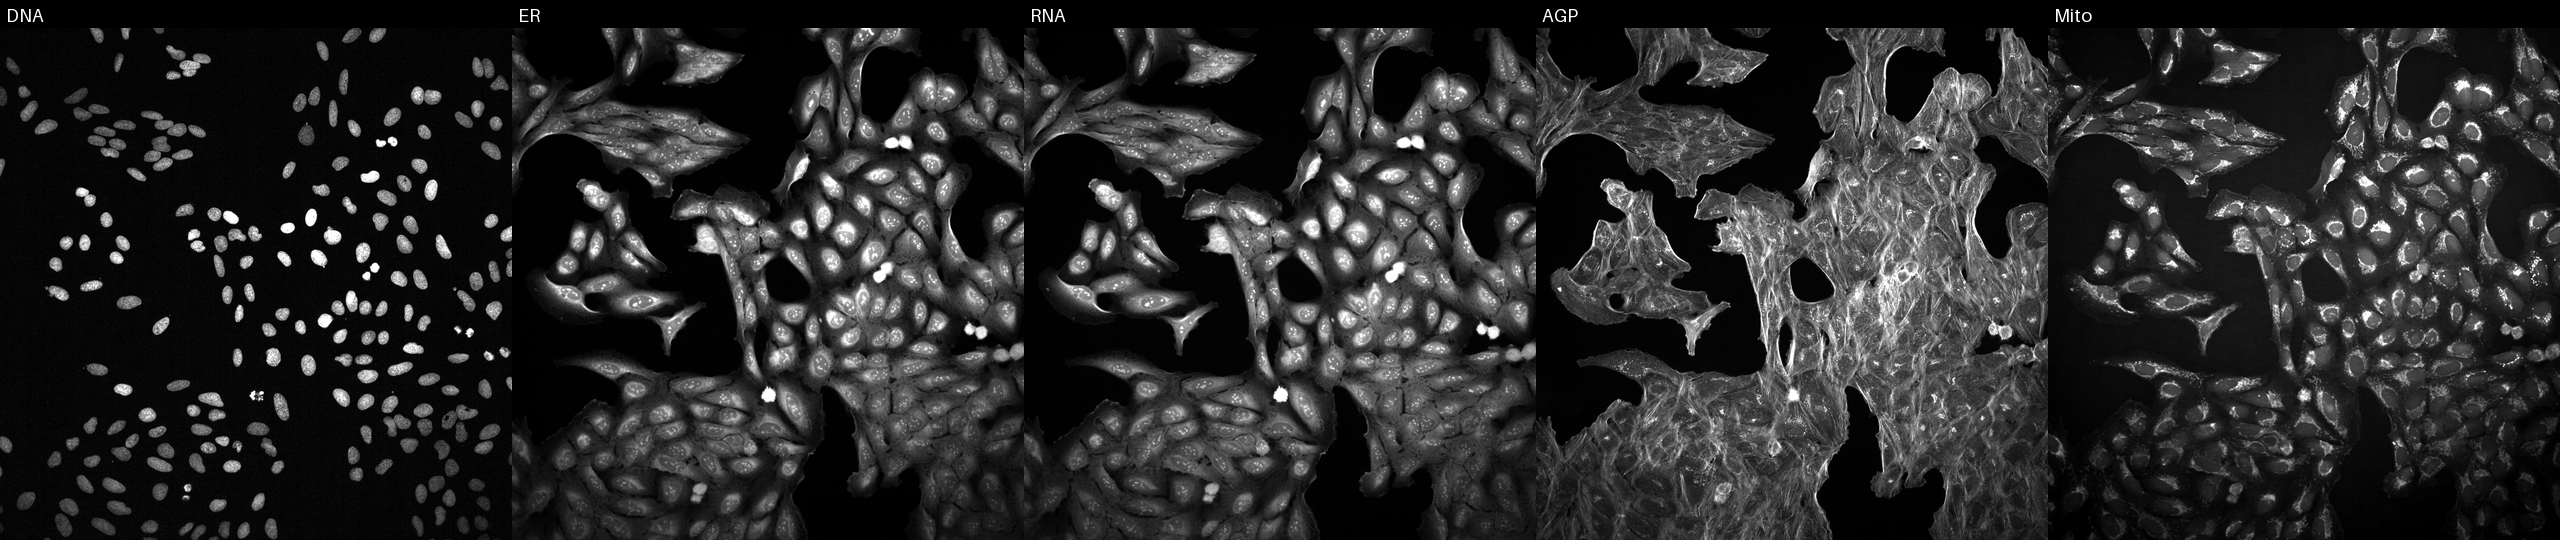
High-content fluorescence microscopy (Cell Painting). Cell line: U2OS. Perturbation: treated with a small-molecule compound (InChIKey KJFMBFZCATUALV-UHFFFAOYSA-N) [SMILES: O=C1OC(c2ccc(O)cc2)(c2ccc(O)cc2)c2ccccc21] (JUMP id JCP2022_044972). Panels show, left to right, DNA (nuclei); ER (endoplasmic reticulum); RNA (nucleoli and cytoplasmic RNA); AGP (actin cytoskeleton, Golgi, and plasma membrane); Mito (mitochondria).